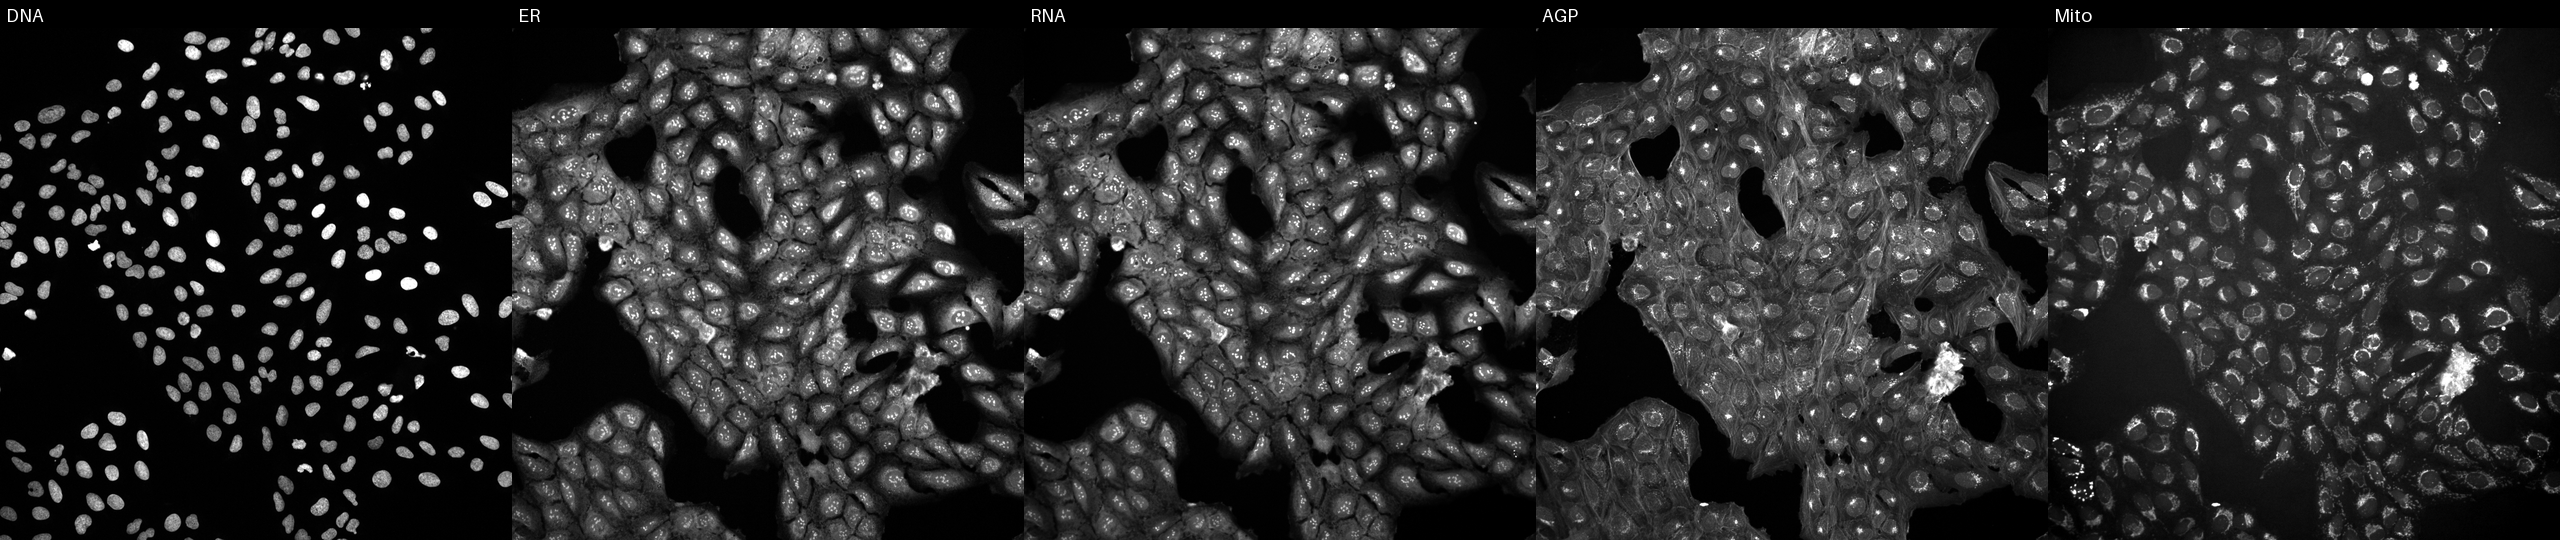
Five-channel Cell Painting image of U2OS cells untreated (empty-well control). From left to right: DNA, ER, RNA, AGP, and Mito.